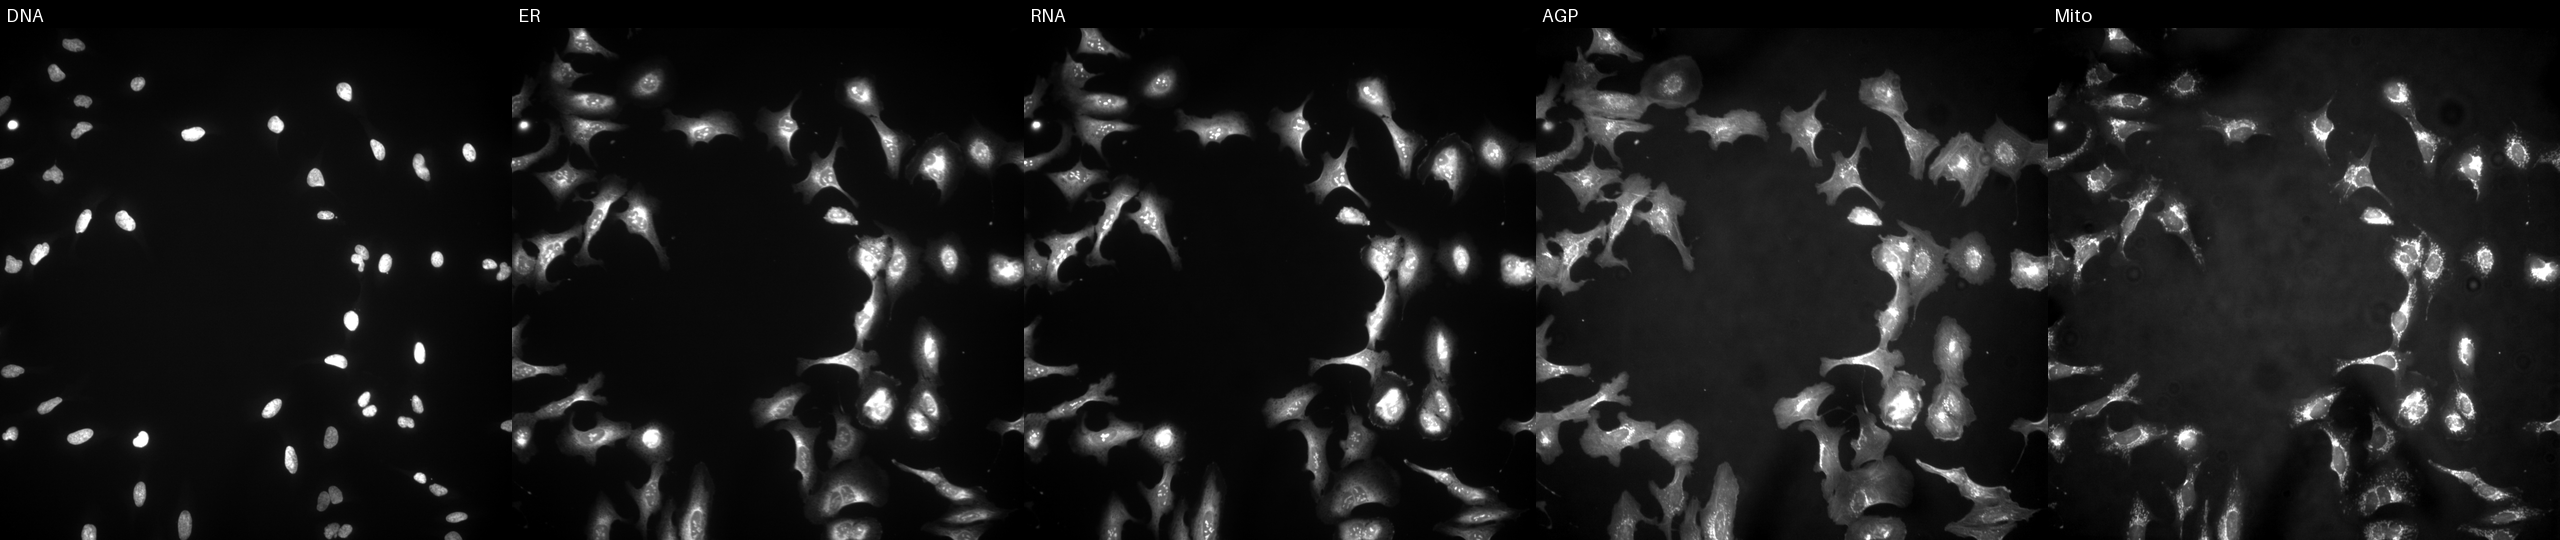
U2OS cells, Cell Painting assay, overexpressing SETD6 via ORF transduction. The five panels, left to right, show Hoechst 33342, concanavalin A, SYTO 14, phalloidin and WGA, MitoTracker. Each panel is percentile-stretched 16-bit fluorescence. Source 4, plate BR00123506, well L13.